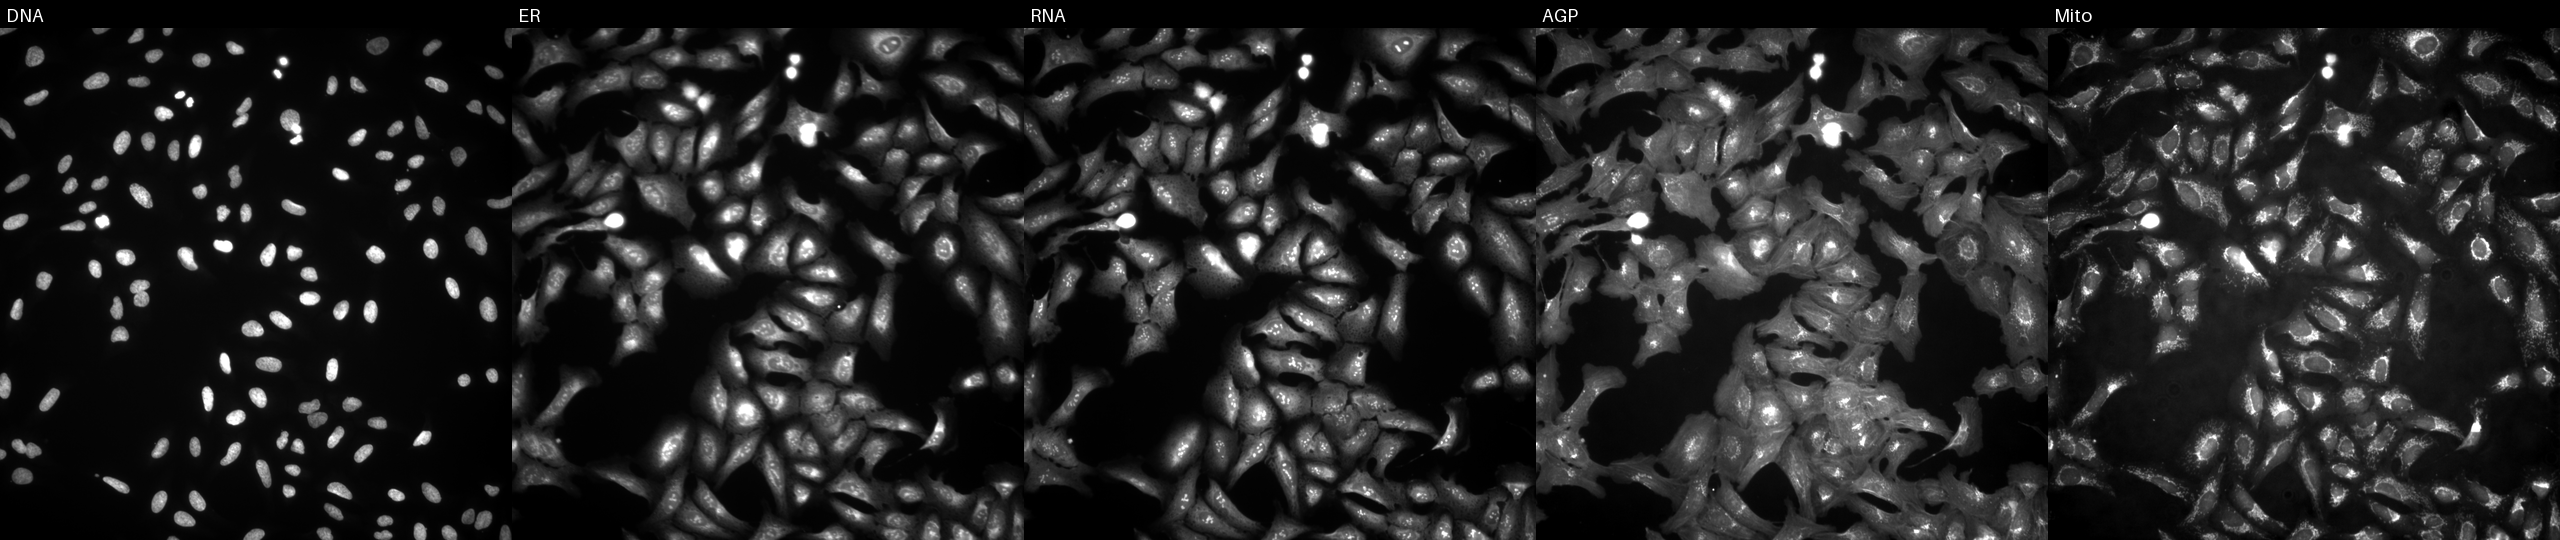
This image strip shows the five Cell Painting channels for a single field of U2OS cells with MSRB1 overexpressed (ORF) (JUMP id JCP2022_903167). From left to right: DNA, ER, RNA, AGP, and Mito. Source 4, plate BR00123509, well J07.